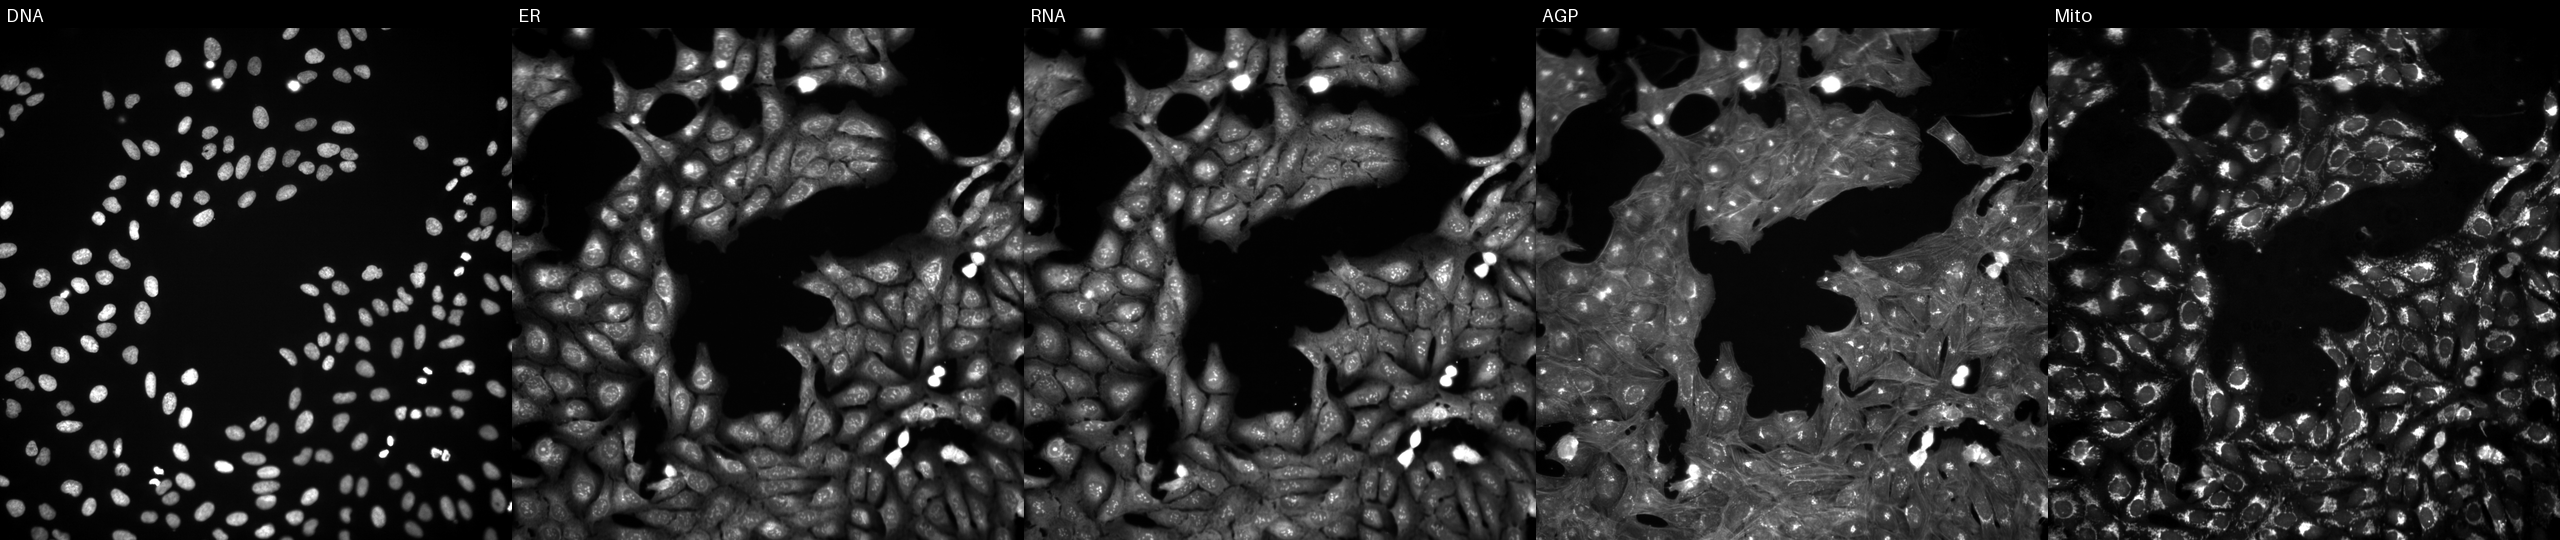
Five-channel Cell Painting image of U2OS cells treated with a small-molecule compound (InChIKey AJISAZFKIUTHJF-UHFFFAOYSA-N) (JUMP id JCP2022_001787). The five panels, left to right, show Hoechst 33342, concanavalin A, SYTO 14, phalloidin and WGA, MitoTracker. Source 3, plate BR5867b3, well P04.